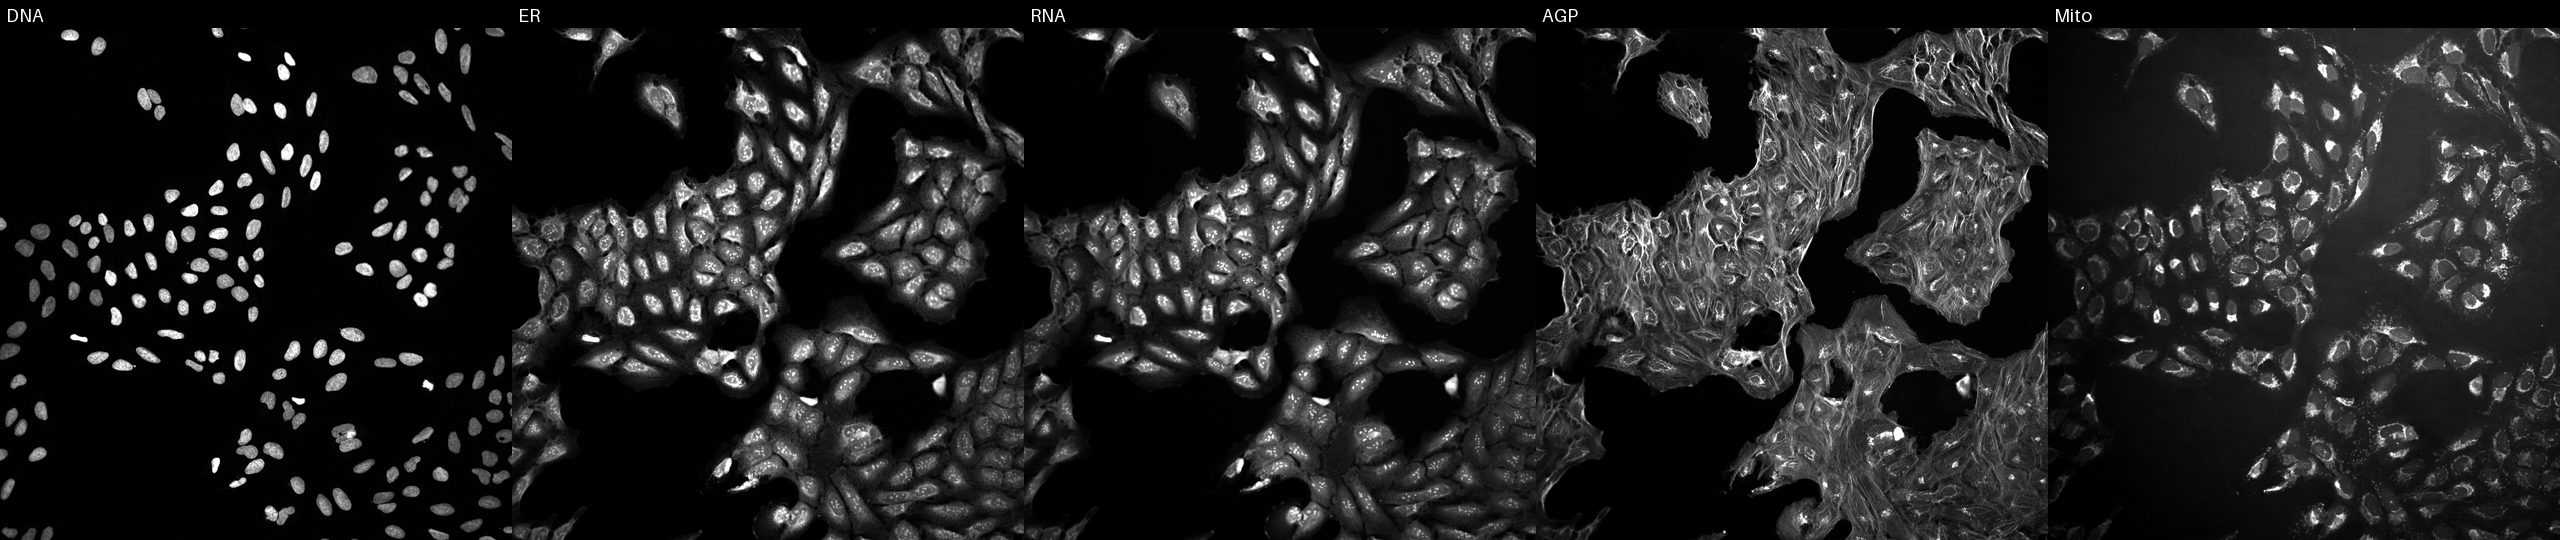
This image strip shows the five Cell Painting channels for a single field of U2OS cells treated with a small-molecule compound (InChIKey VFSVKVQMZDJFQX-UHFFFAOYSA-N) [SMILES: Cc1cccc(Oc2nc3c(C)cccn3c(=O)c2C=C(C#N)c2nc3ccccc3s2)c1]. The five panels, left to right, show DNA, ER, RNA, AGP, and Mito. Source 10, plate Dest210726-160150, well C21.